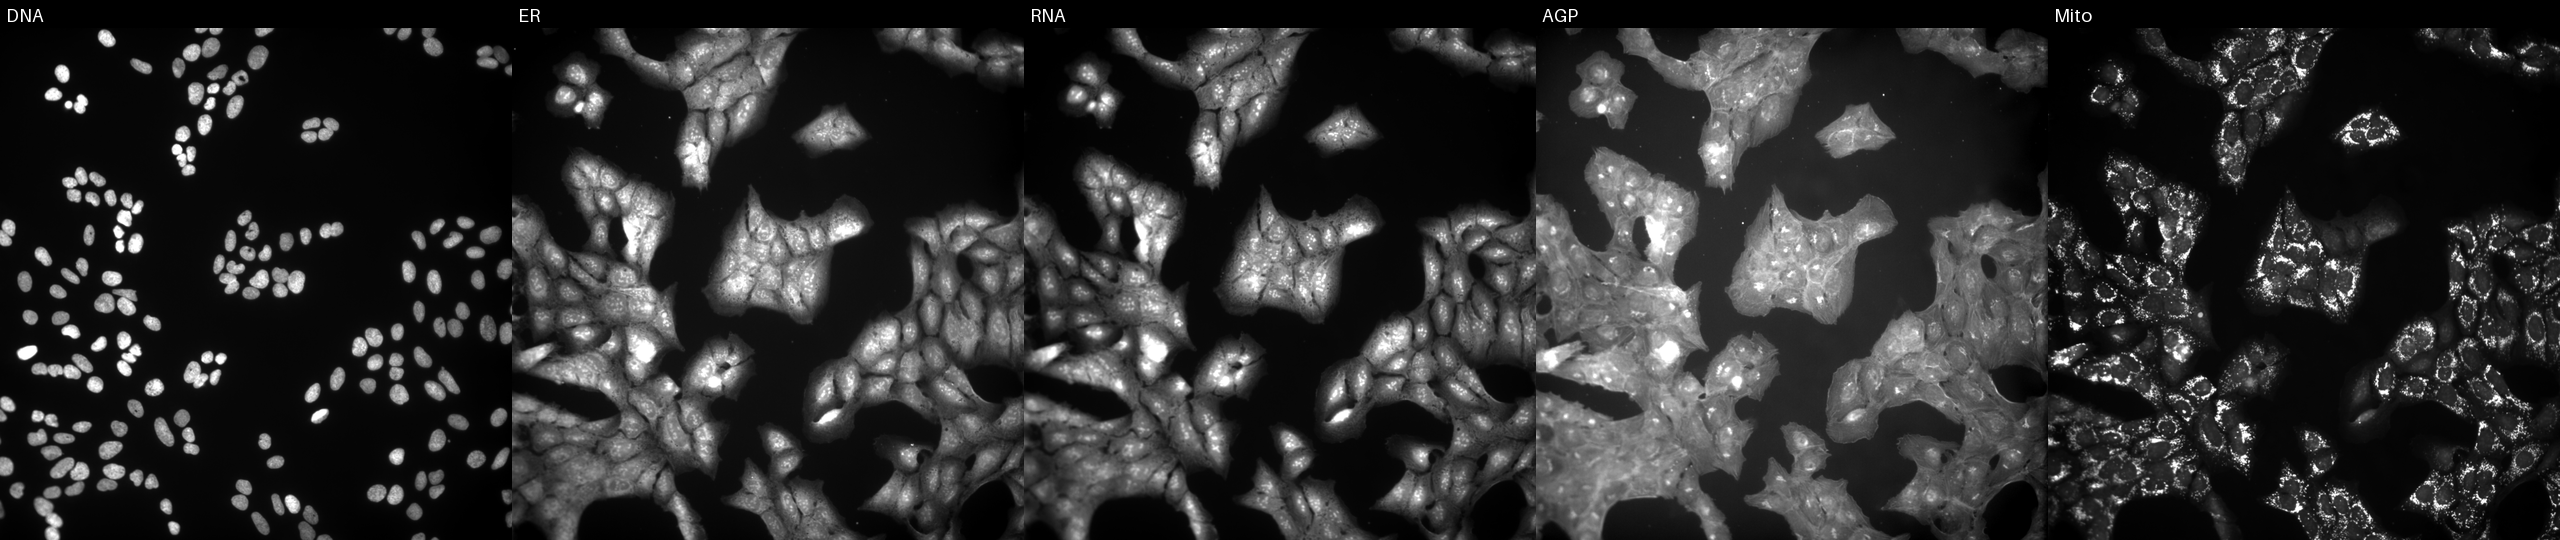
JUMP Cell Painting — COMPOUND plate. U2OS cells perturbed with a small-molecule compound (InChIKey AOLCPXRGICDDCR-UHFFFAOYSA-N) (JUMP id JCP2022_002740). The five panels, left to right, show DNA, ER, RNA, AGP, and Mito.